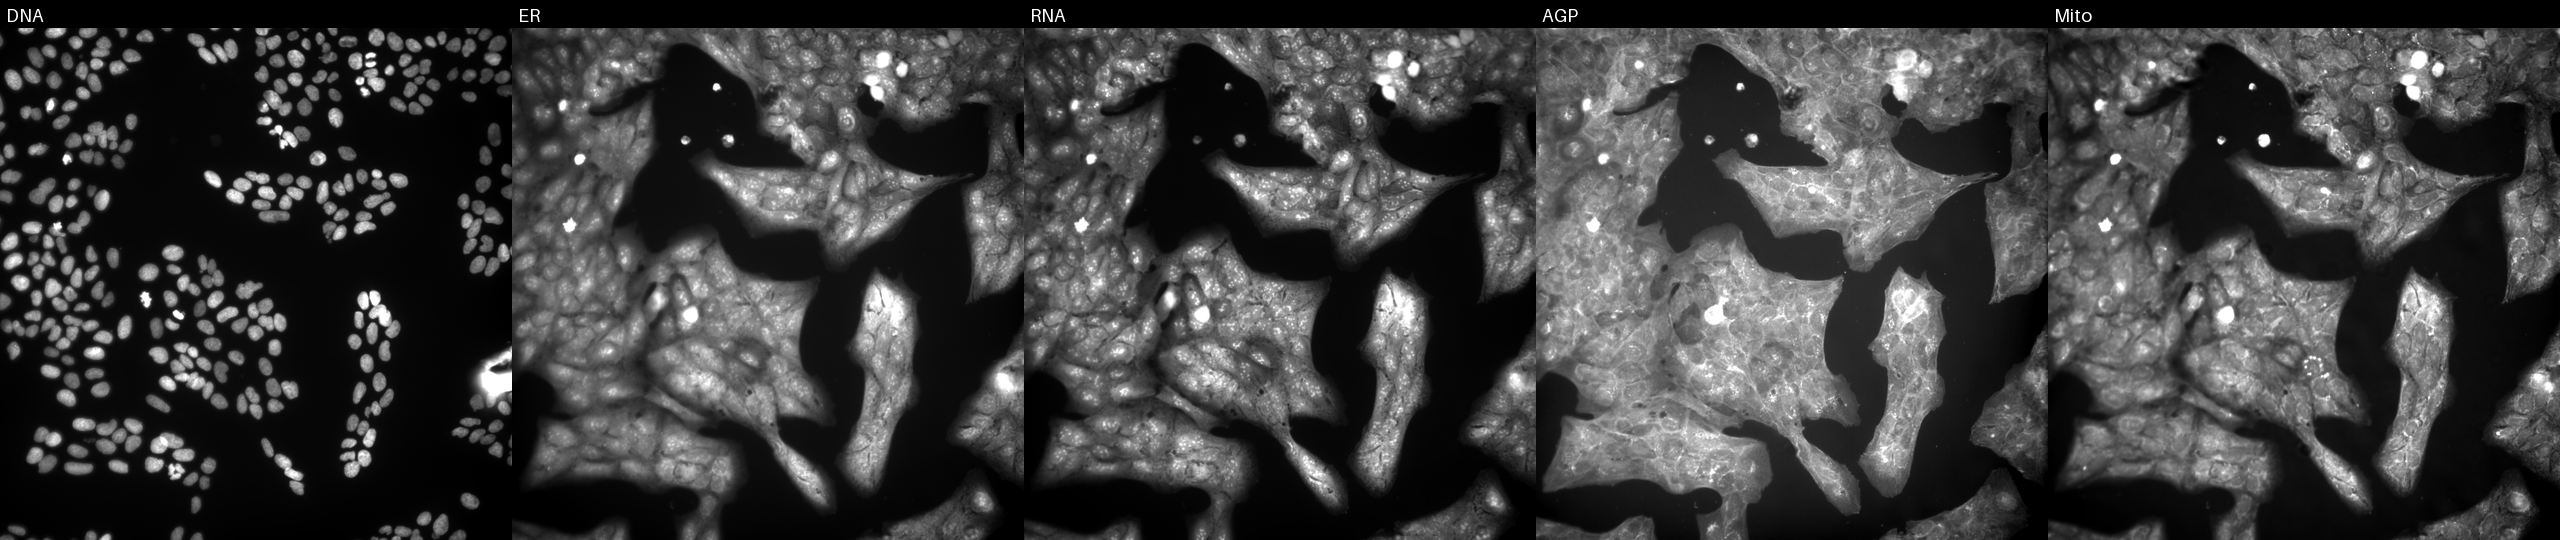
High-content fluorescence microscopy (Cell Painting). Cell line: U2OS. Perturbation: perturbed with a small-molecule compound. From left to right: DNA (nuclei); ER (endoplasmic reticulum); RNA (nucleoli and cytoplasmic RNA); AGP (actin cytoskeleton, Golgi, and plasma membrane); Mito (mitochondria).